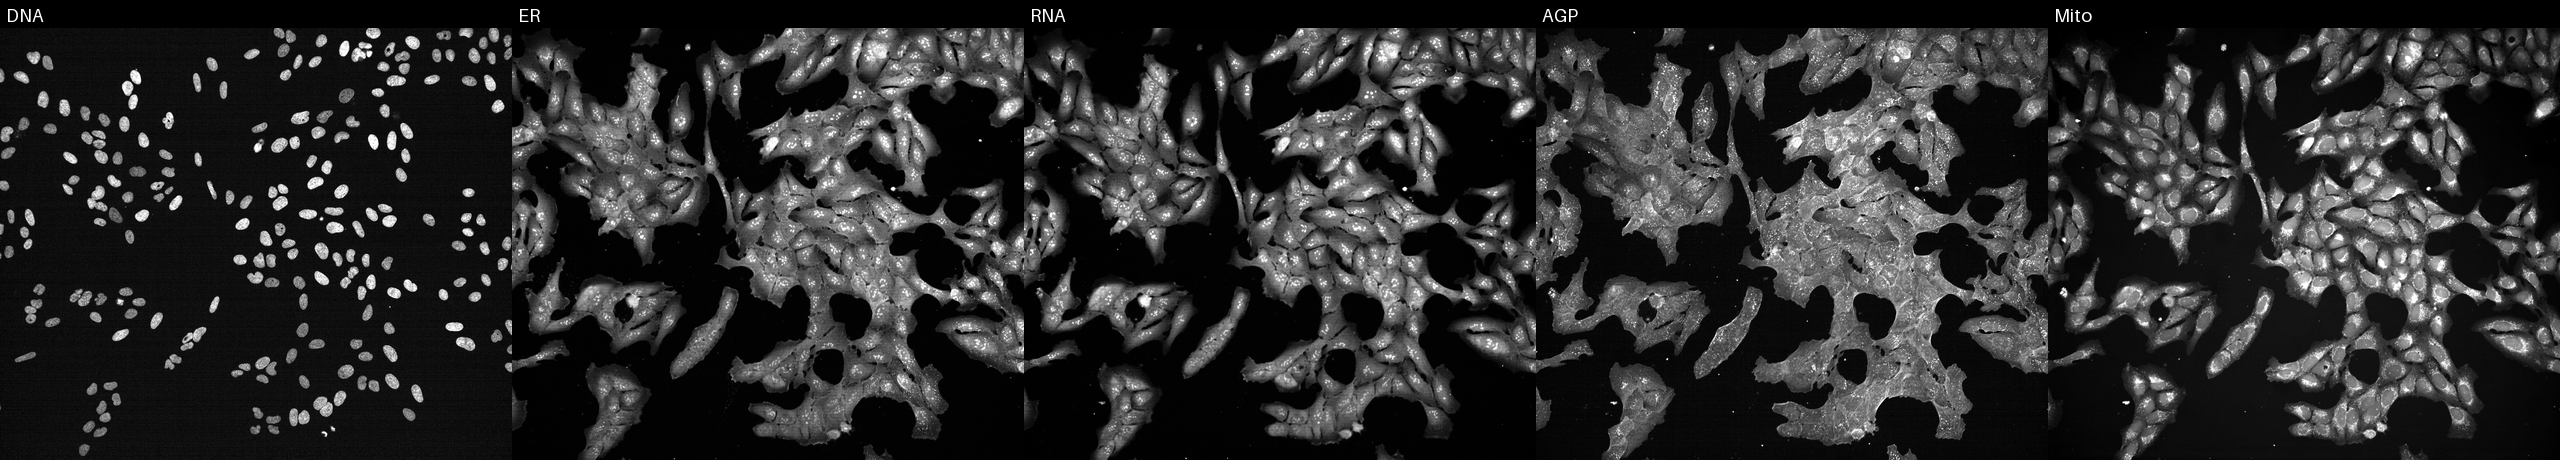
Panels show, left to right, DNA, ER, RNA, AGP, and Mito. U2OS osteosarcoma cells perturbed with a small-molecule compound (InChIKey PMATZTZNYRCHOR-UHFFFAOYSA-N). Cell Painting assay, JUMP-CP dataset. Source 7, plate CP2-SC1-25, well L04.